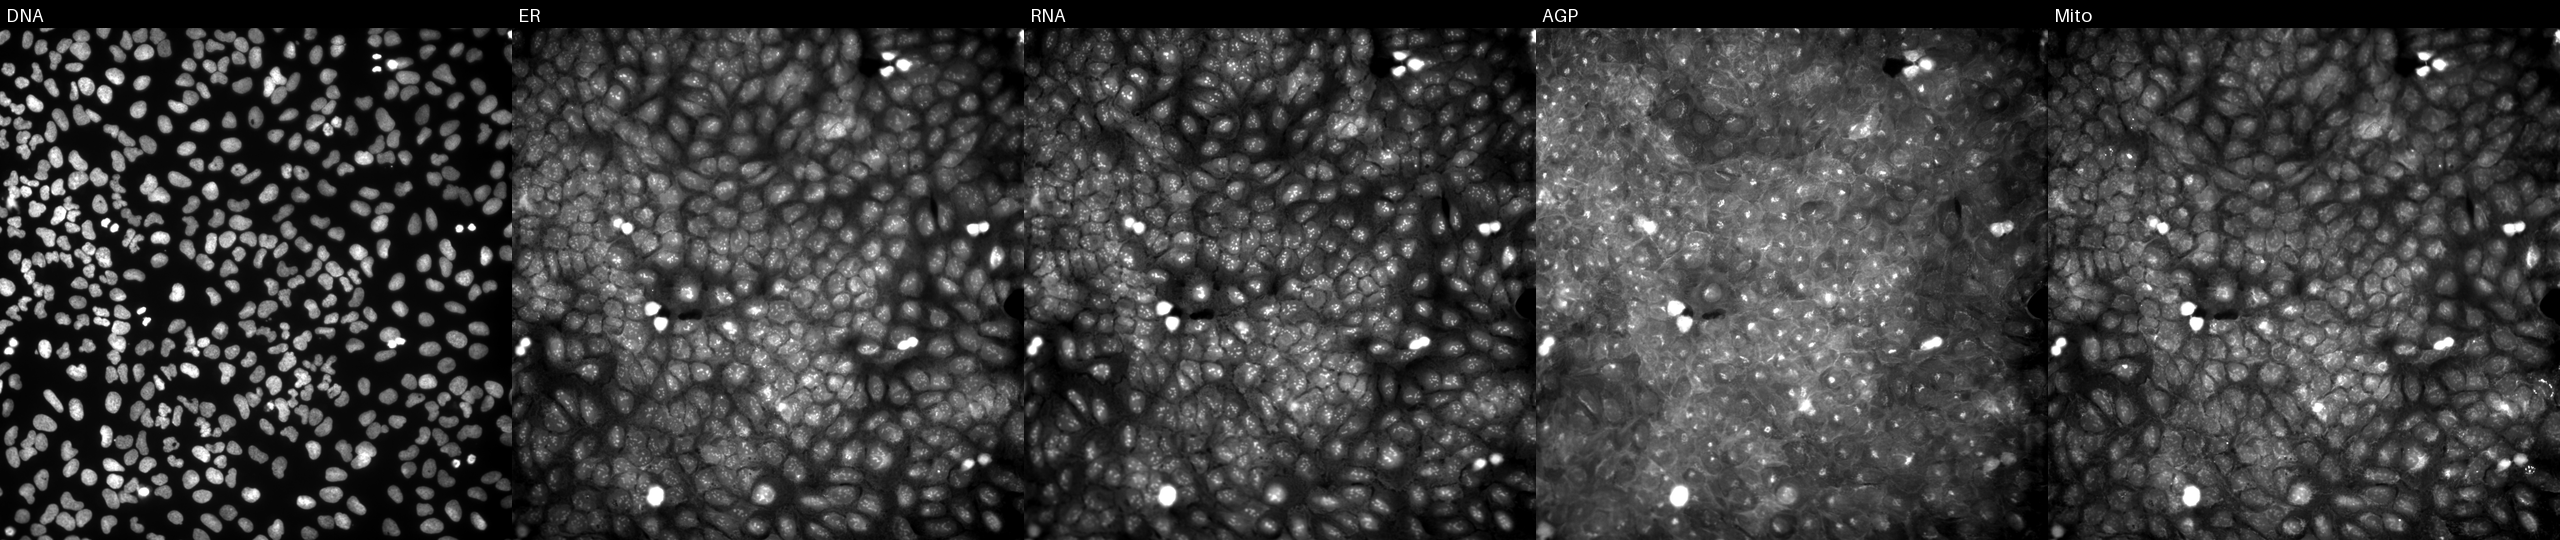
From left to right: Hoechst 33342, concanavalin A, SYTO 14, phalloidin and WGA, MitoTracker. U2OS osteosarcoma cells perturbed with a small-molecule compound (JUMP id JCP2022_054360). Cell Painting assay, JUMP-CP dataset. Source 9, plate GR00003382, well V22.